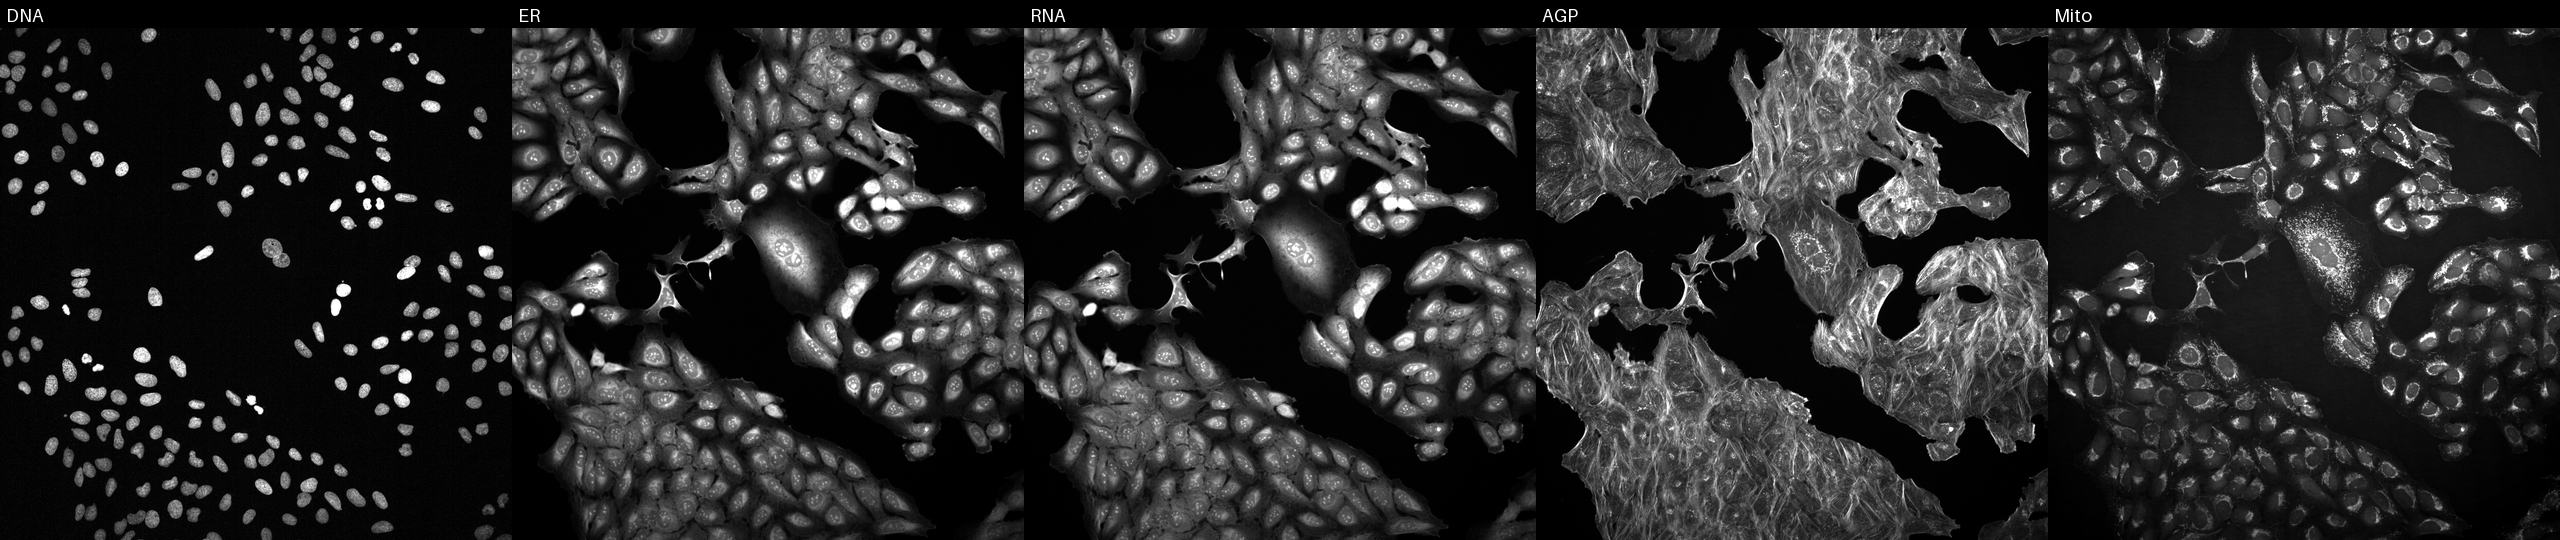
Five-channel Cell Painting image of U2OS cells perturbed with a small-molecule compound (InChIKey KCDFYOBYFLXAFS-UHFFFAOYSA-N) [SMILES: CC(C)(CNC(=O)CCNC(=O)Nc1ccccc1)N1CCOCC1]. From left to right: DNA (nuclei); ER (endoplasmic reticulum); RNA (nucleoli and cytoplasmic RNA); AGP (actin cytoskeleton, Golgi, and plasma membrane); Mito (mitochondria).